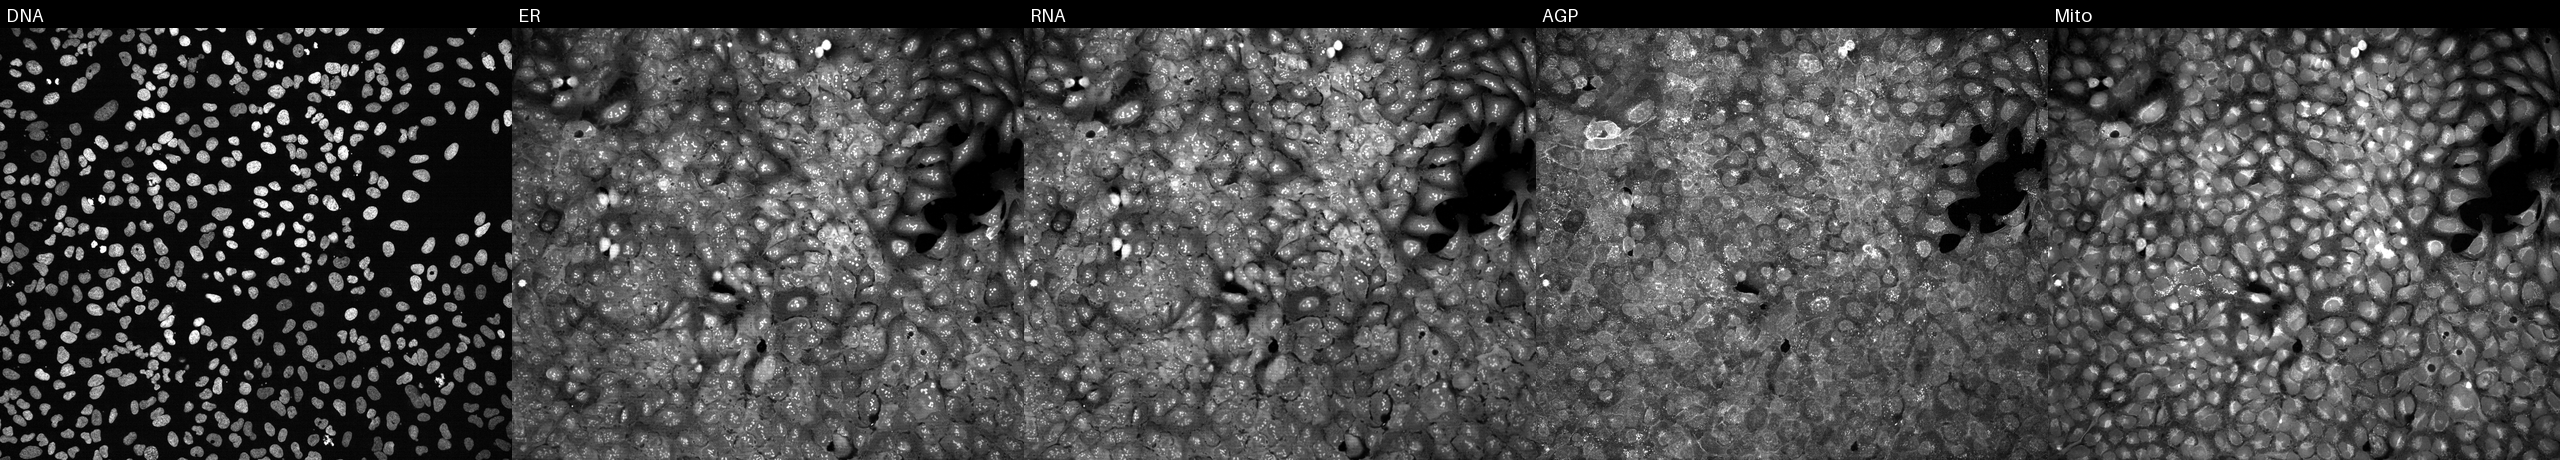
JUMP Cell Painting — CRISPR plate. U2OS cells following CRISPR knockout of SLC27A2 (JUMP id JCP2022_806473). Panels show, left to right, Hoechst 33342, concanavalin A, SYTO 14, phalloidin and WGA, MitoTracker. Source 13, plate CP-CC9-R1-02, well K12.